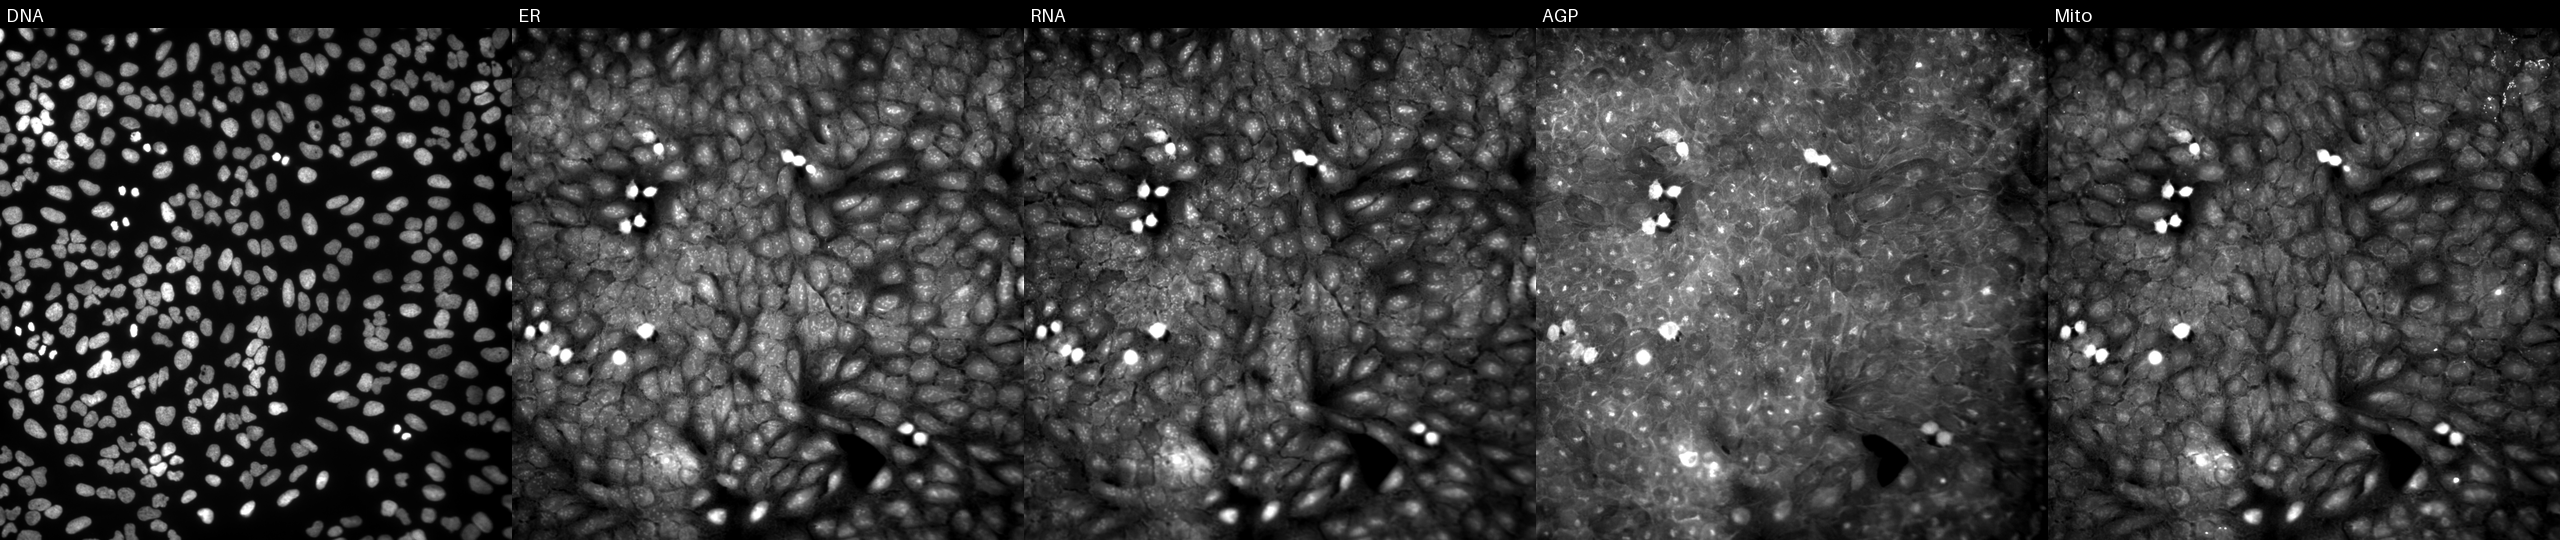
U2OS cells, Cell Painting assay, treated with a small-molecule compound (InChIKey UHCZREFKUQAXRH-UHFFFAOYSA-N) (JUMP id JCP2022_089204). Panels show, left to right, Hoechst 33342, concanavalin A, SYTO 14, phalloidin and WGA, MitoTracker. Each panel is percentile-stretched 16-bit fluorescence.